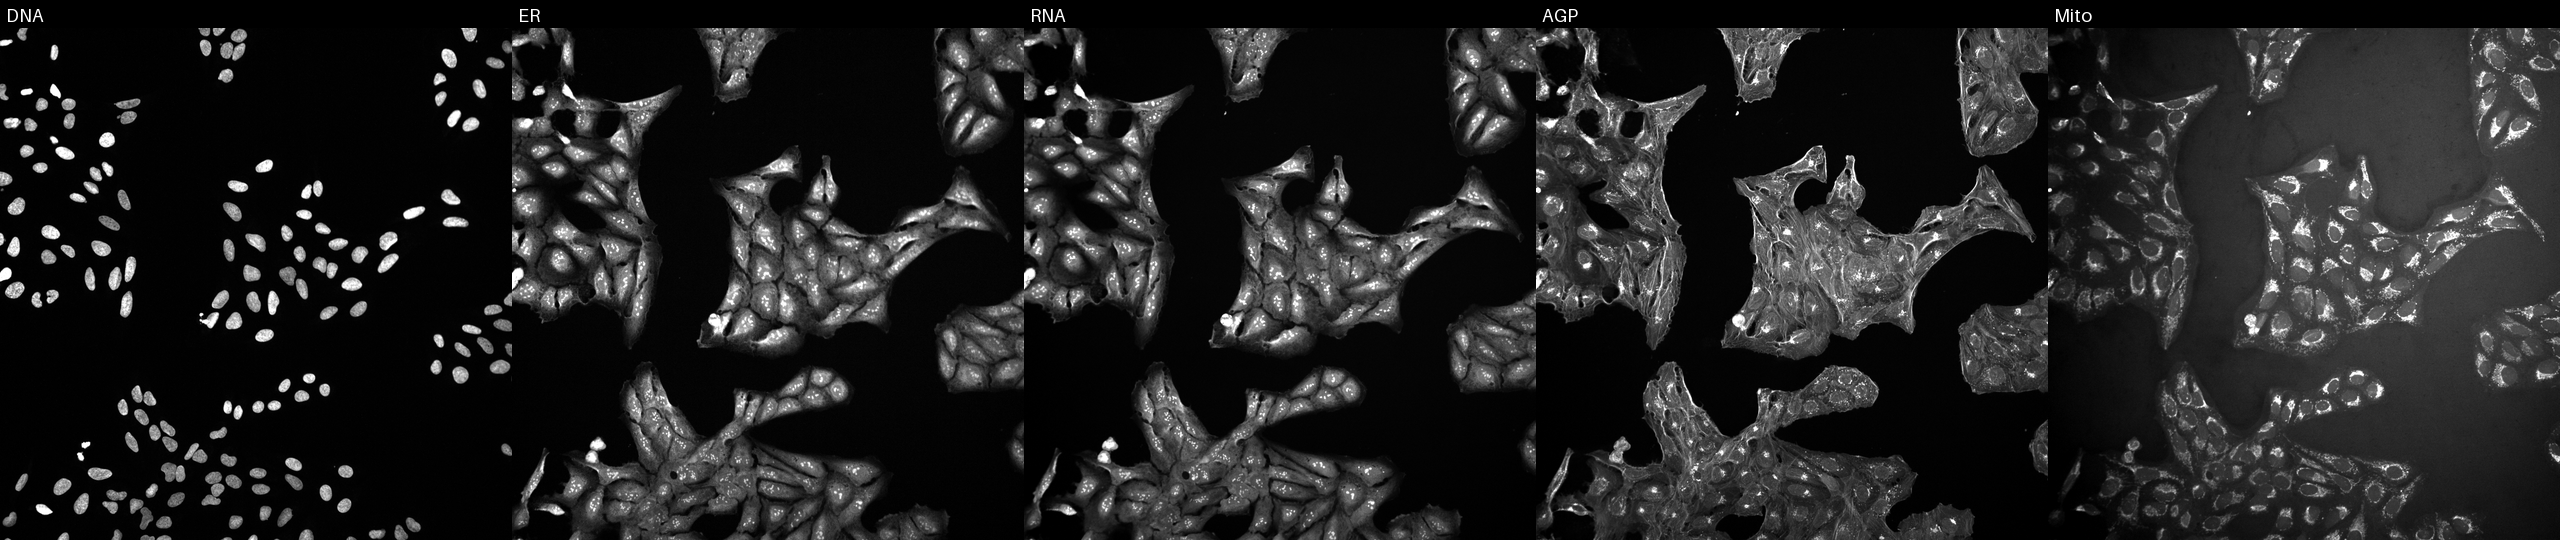
High-content fluorescence microscopy (Cell Painting). Cell line: U2OS. Perturbation: treated with a small-molecule compound (InChIKey LMQHBNUDHDGBQO-UHFFFAOYSA-N). Panels show, left to right, DNA, ER, RNA, AGP, and Mito.